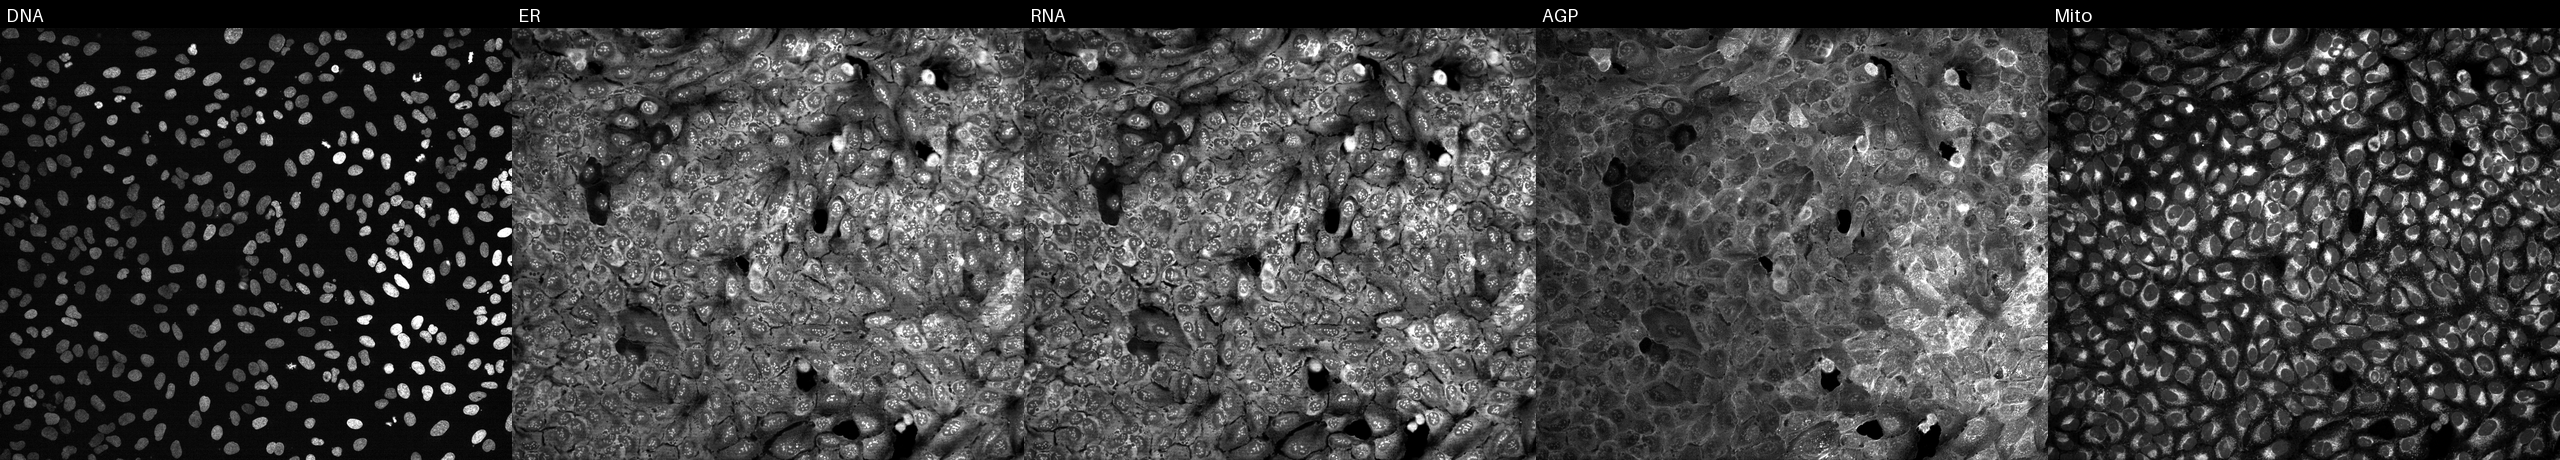
This image strip shows the five Cell Painting channels for a single field of U2OS cells CRISPR-edited to disrupt ATP6V1C1 (JUMP id JCP2022_800736). The five panels, left to right, show DNA, ER, RNA, AGP, and Mito.